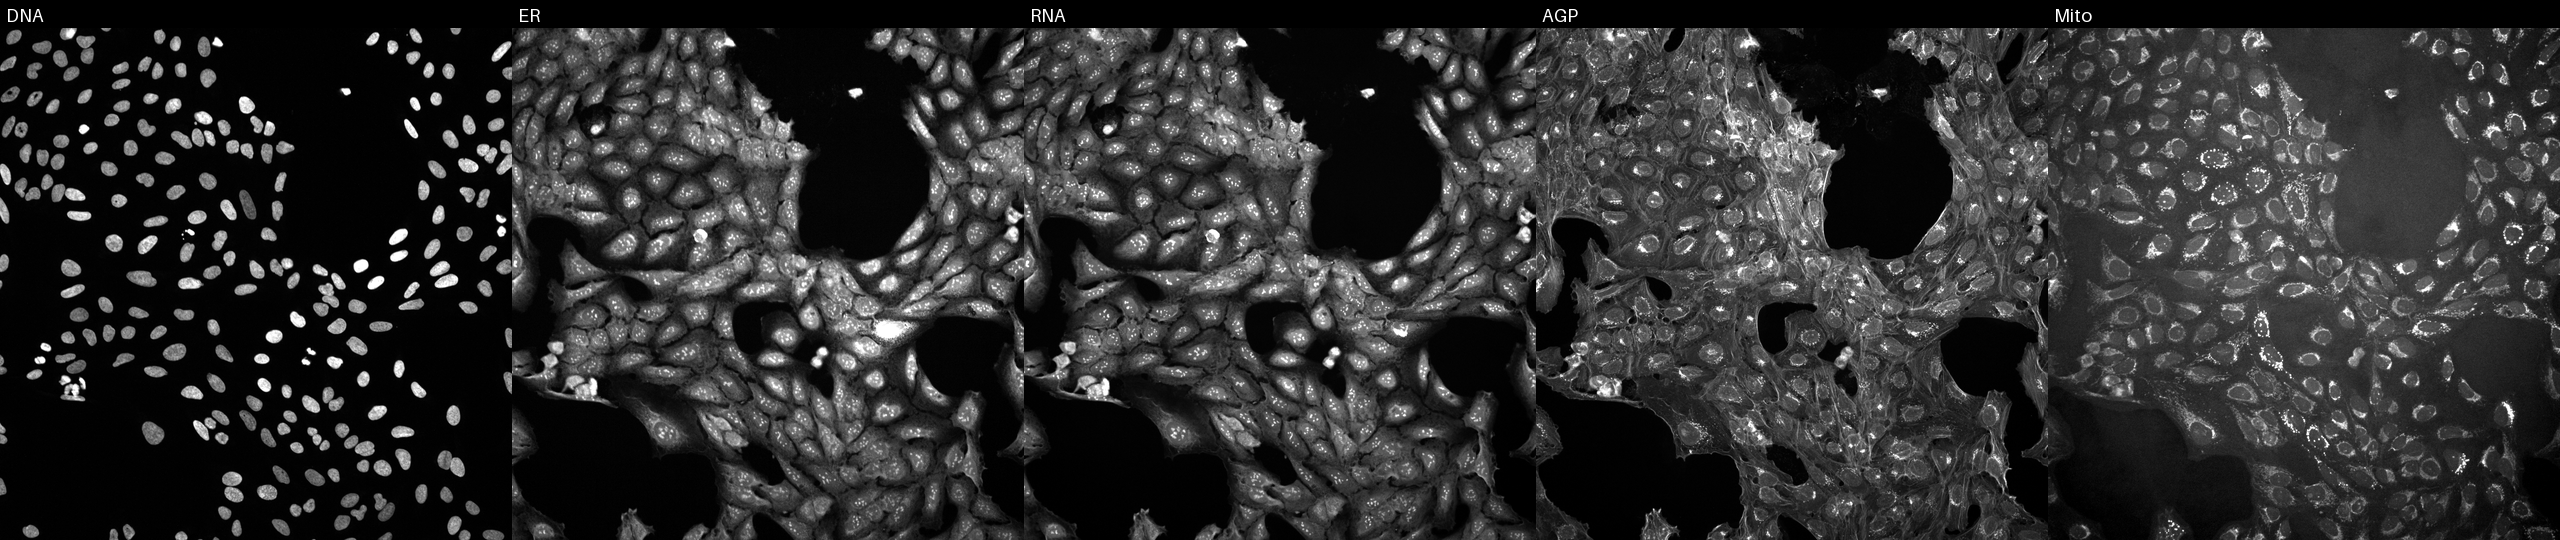
High-content fluorescence microscopy (Cell Painting). Cell line: U2OS. Perturbation: perturbed with a small-molecule compound. Panels show, left to right, DNA (nuclei); ER (endoplasmic reticulum); RNA (nucleoli and cytoplasmic RNA); AGP (actin cytoskeleton, Golgi, and plasma membrane); Mito (mitochondria). Source 10, plate Dest210531-152149, well A10.